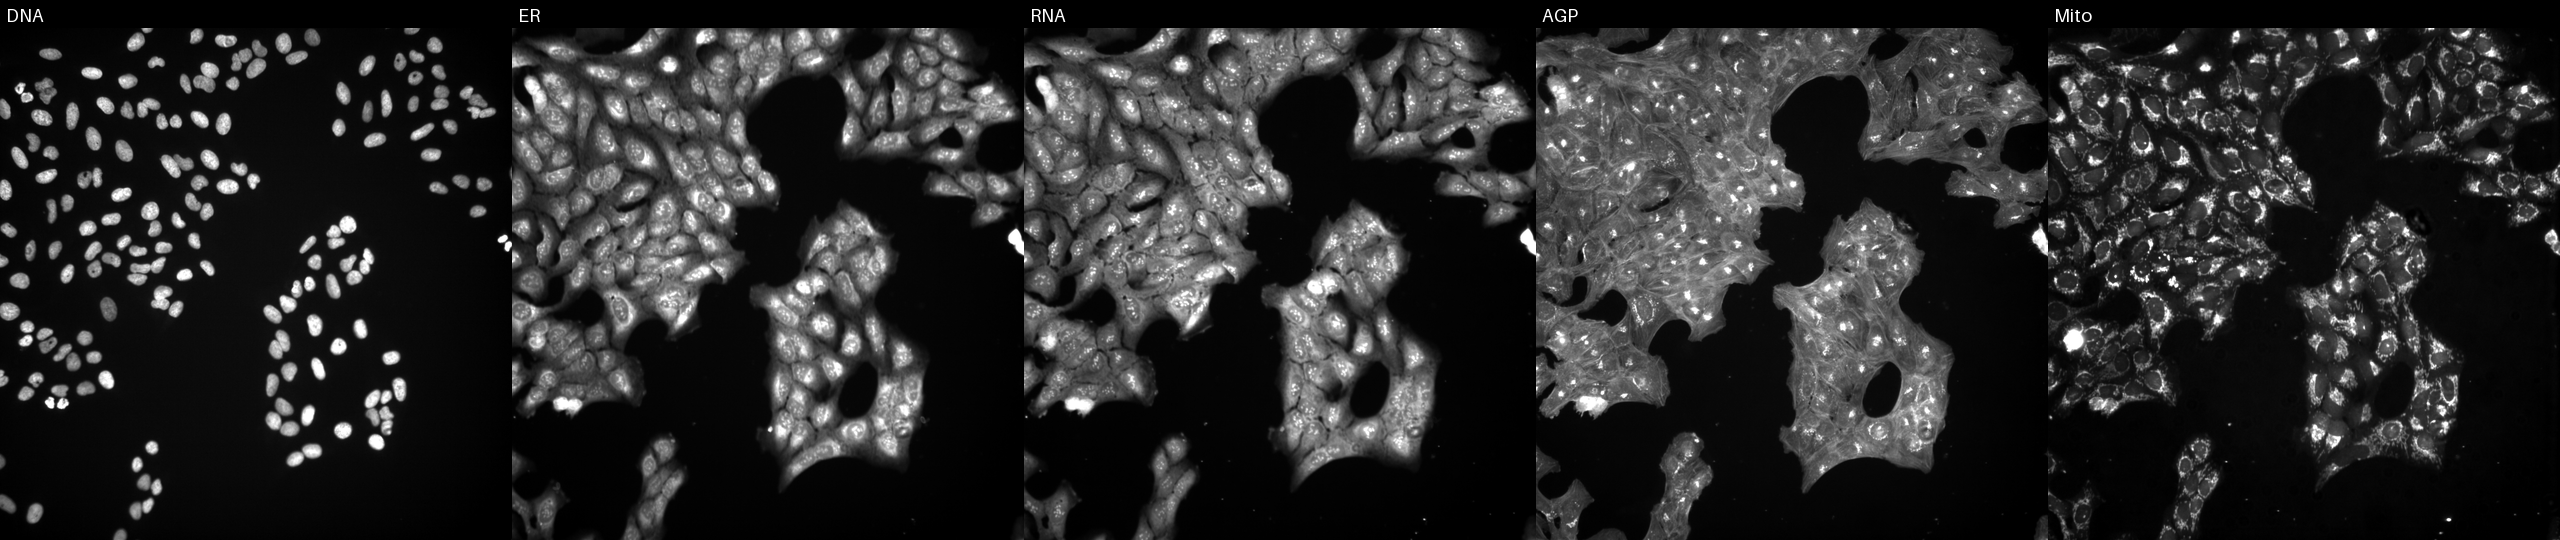
High-content fluorescence microscopy (Cell Painting). Cell line: U2OS. Perturbation: treated with a small-molecule compound (InChIKey NGVLWITYJNHXKY-UHFFFAOYSA-N) [SMILES: O=C(CCCOc1ccc(Cl)cc1)N=c1[nH]ncs1]. Panels show, left to right, DNA (nuclei); ER (endoplasmic reticulum); RNA (nucleoli and cytoplasmic RNA); AGP (actin cytoskeleton, Golgi, and plasma membrane); Mito (mitochondria).